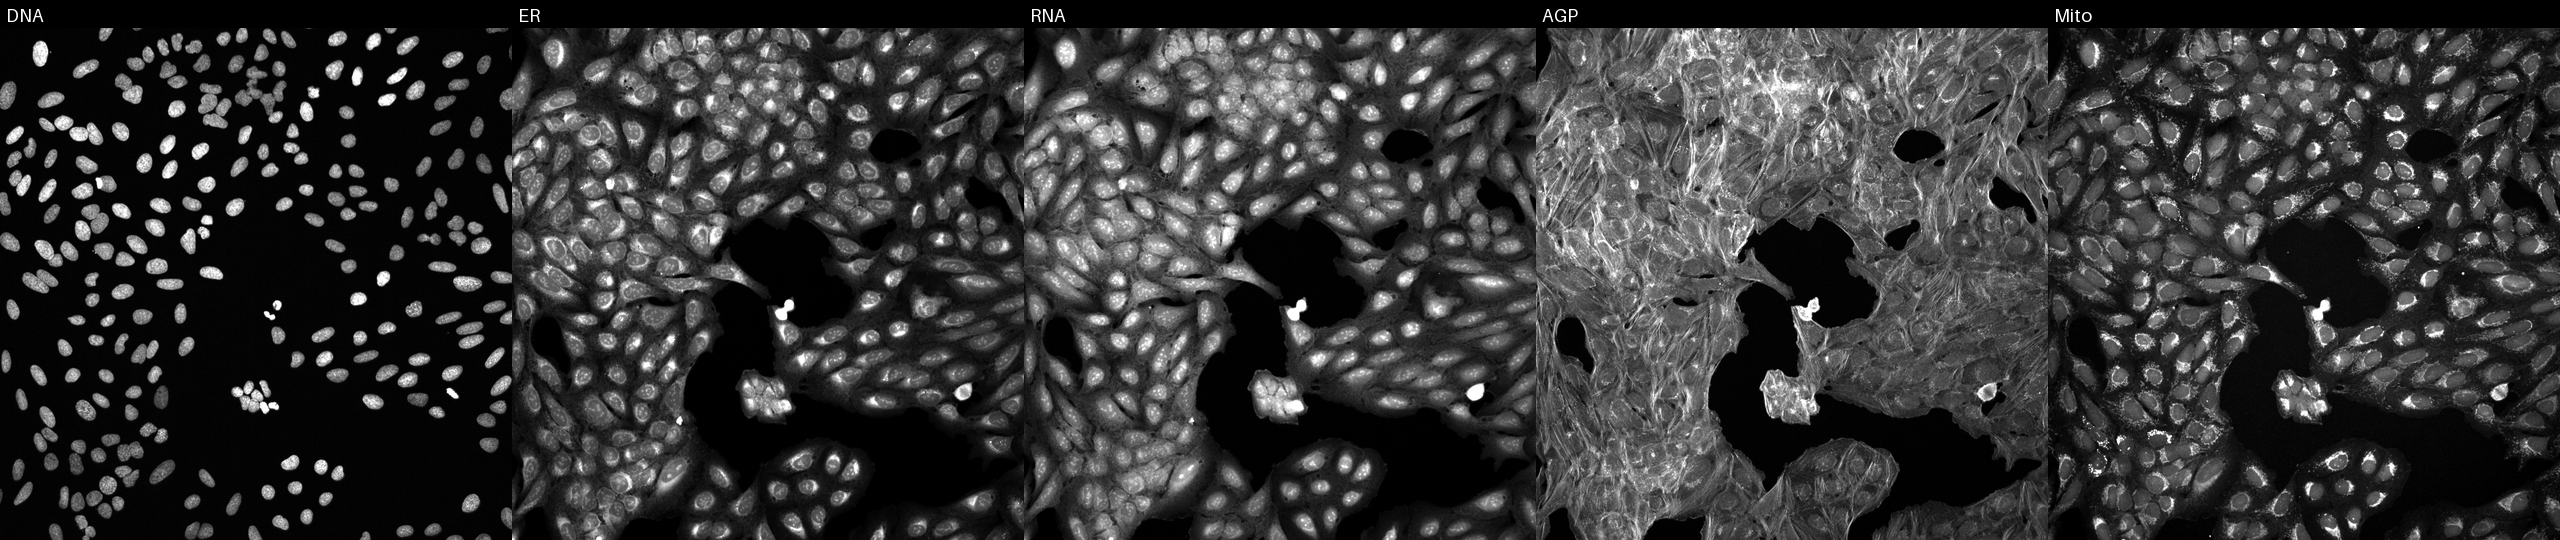
This image strip shows the five Cell Painting channels for a single field of U2OS cells exposed to DMSO alone as a negative control. From left to right: Hoechst 33342, concanavalin A, SYTO 14, phalloidin and WGA, MitoTracker.